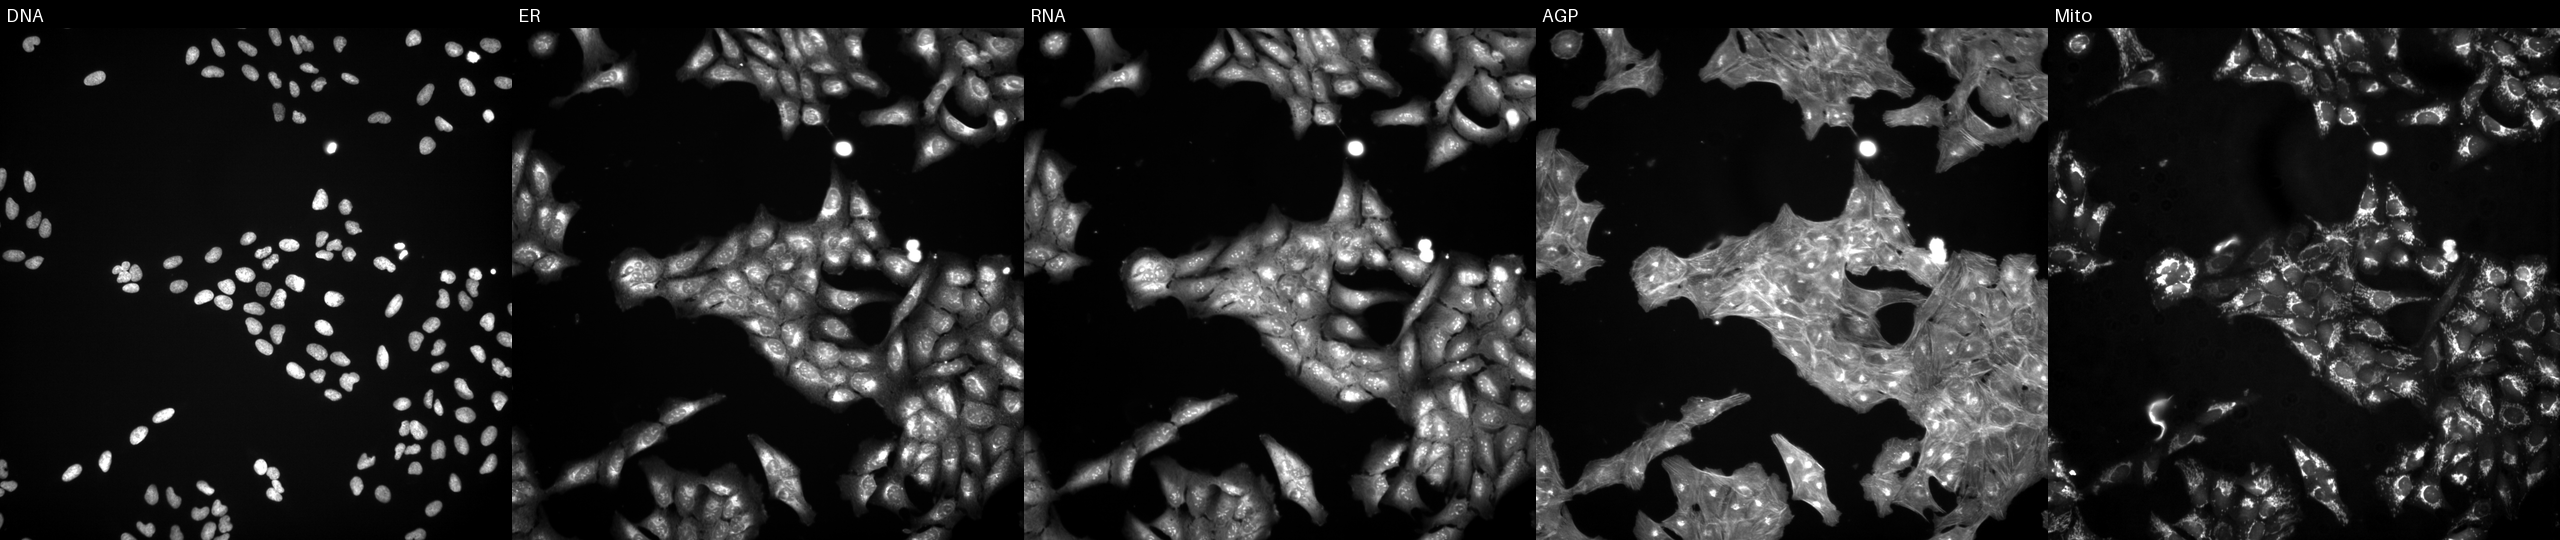
This image strip shows the five Cell Painting channels for a single field of U2OS cells treated with a small-molecule compound (InChIKey IFIUFCJFLGCQPH-UHFFFAOYSA-N). The five panels, left to right, show Hoechst 33342, concanavalin A, SYTO 14, phalloidin and WGA, MitoTracker.